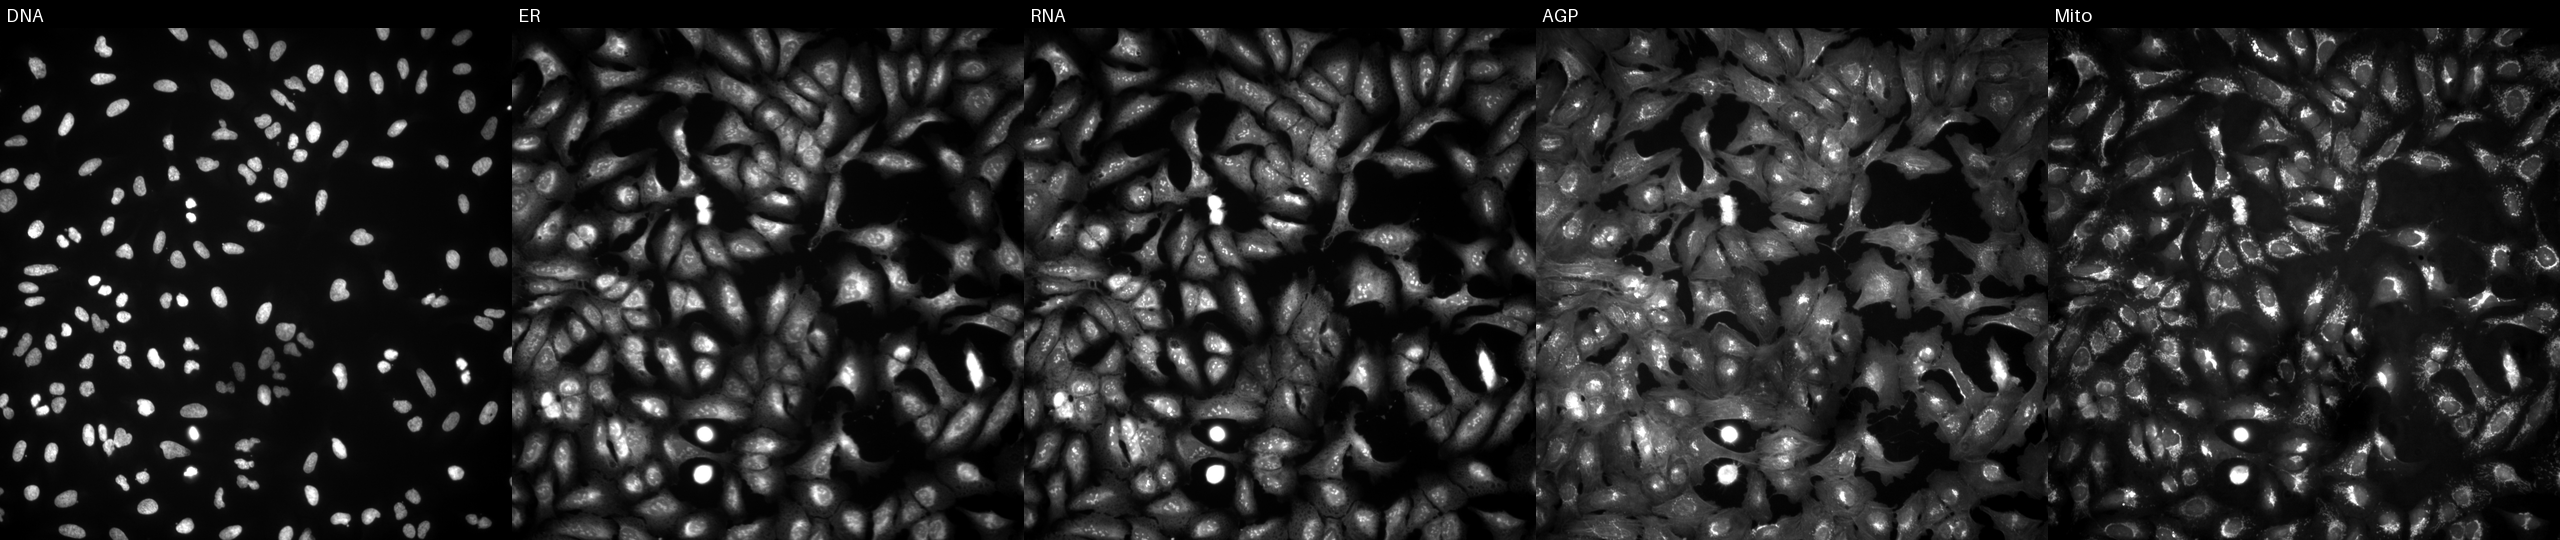
Five-channel Cell Painting image of U2OS cells transduced with an ORF construct for LZTS2 (JUMP id JCP2022_908584). Channels (left→right): Hoechst 33342, concanavalin A, SYTO 14, phalloidin and WGA, MitoTracker. Source 4, plate BR00124790, well O09.